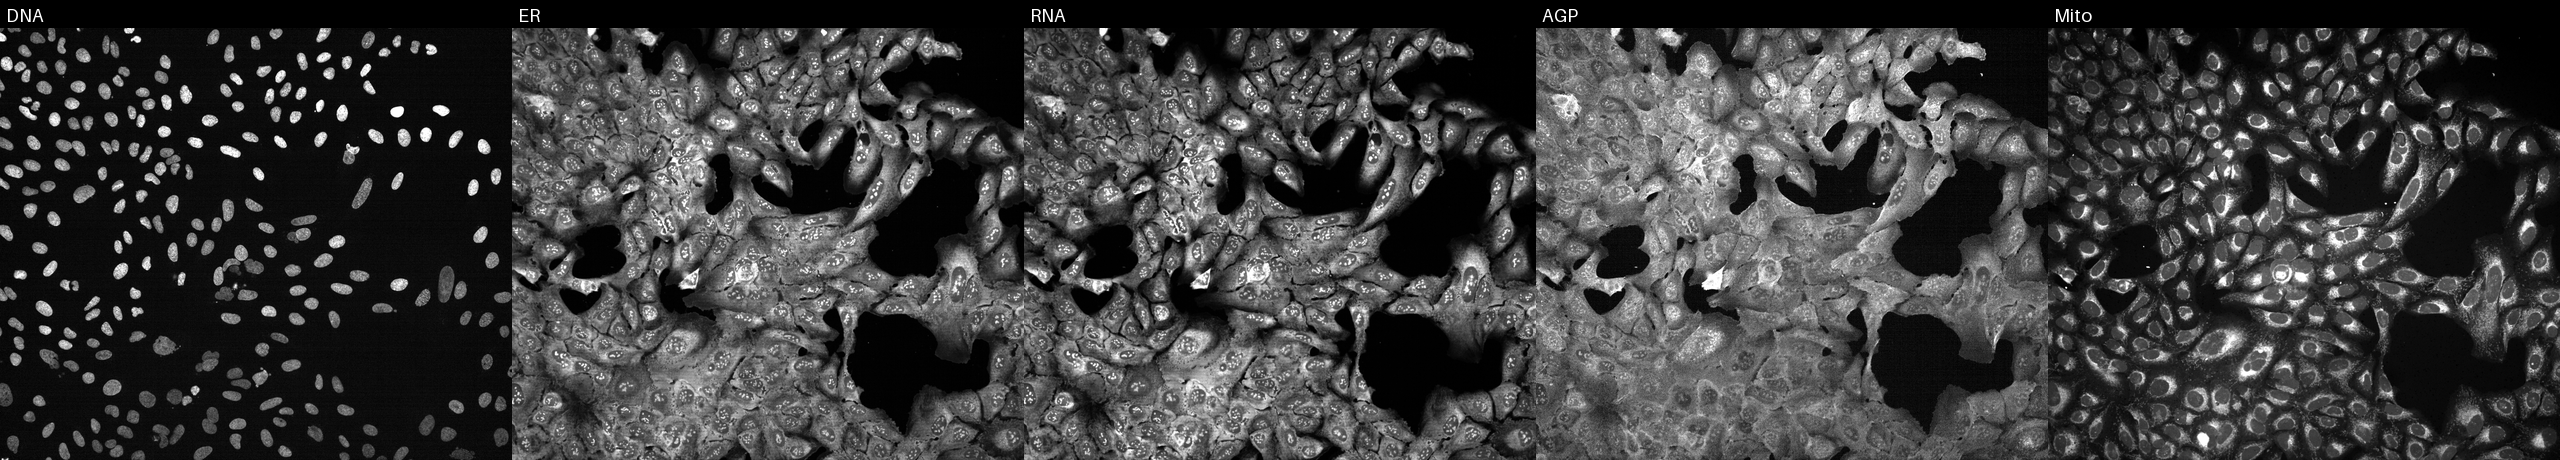
U2OS cells, Cell Painting assay, following CRISPR knockout of ALDH3A1 (JUMP id JCP2022_800389). Channels (left→right): Hoechst 33342, concanavalin A, SYTO 14, phalloidin and WGA, MitoTracker. Each panel is percentile-stretched 16-bit fluorescence.